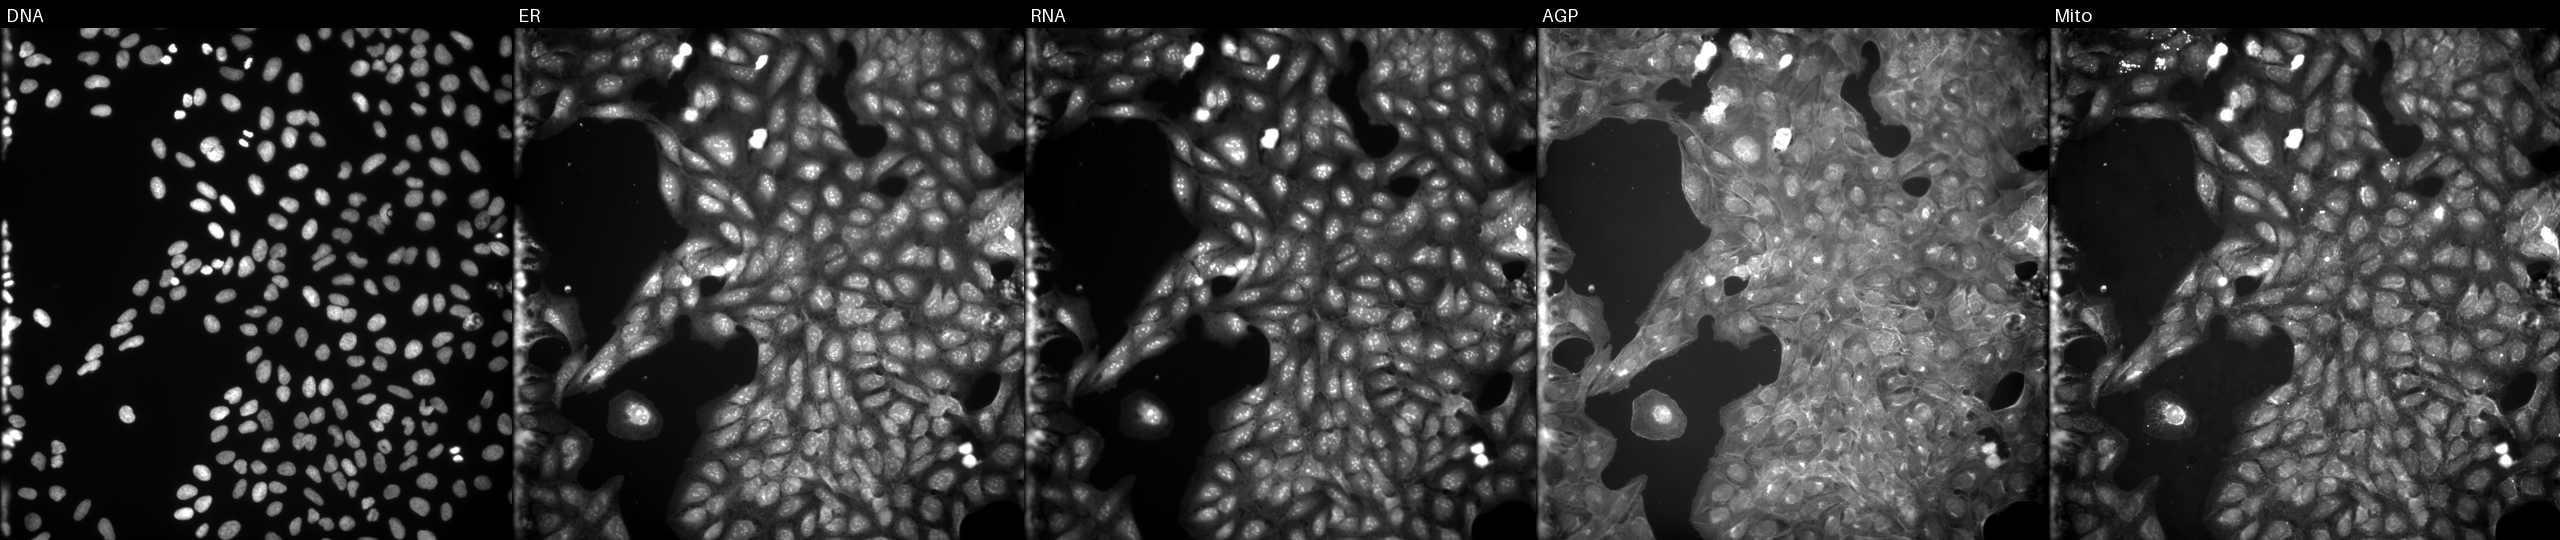
The five panels, left to right, show Hoechst 33342, concanavalin A, SYTO 14, phalloidin and WGA, MitoTracker. U2OS osteosarcoma cells treated with a small-molecule compound. Cell Painting assay, JUMP-CP dataset.